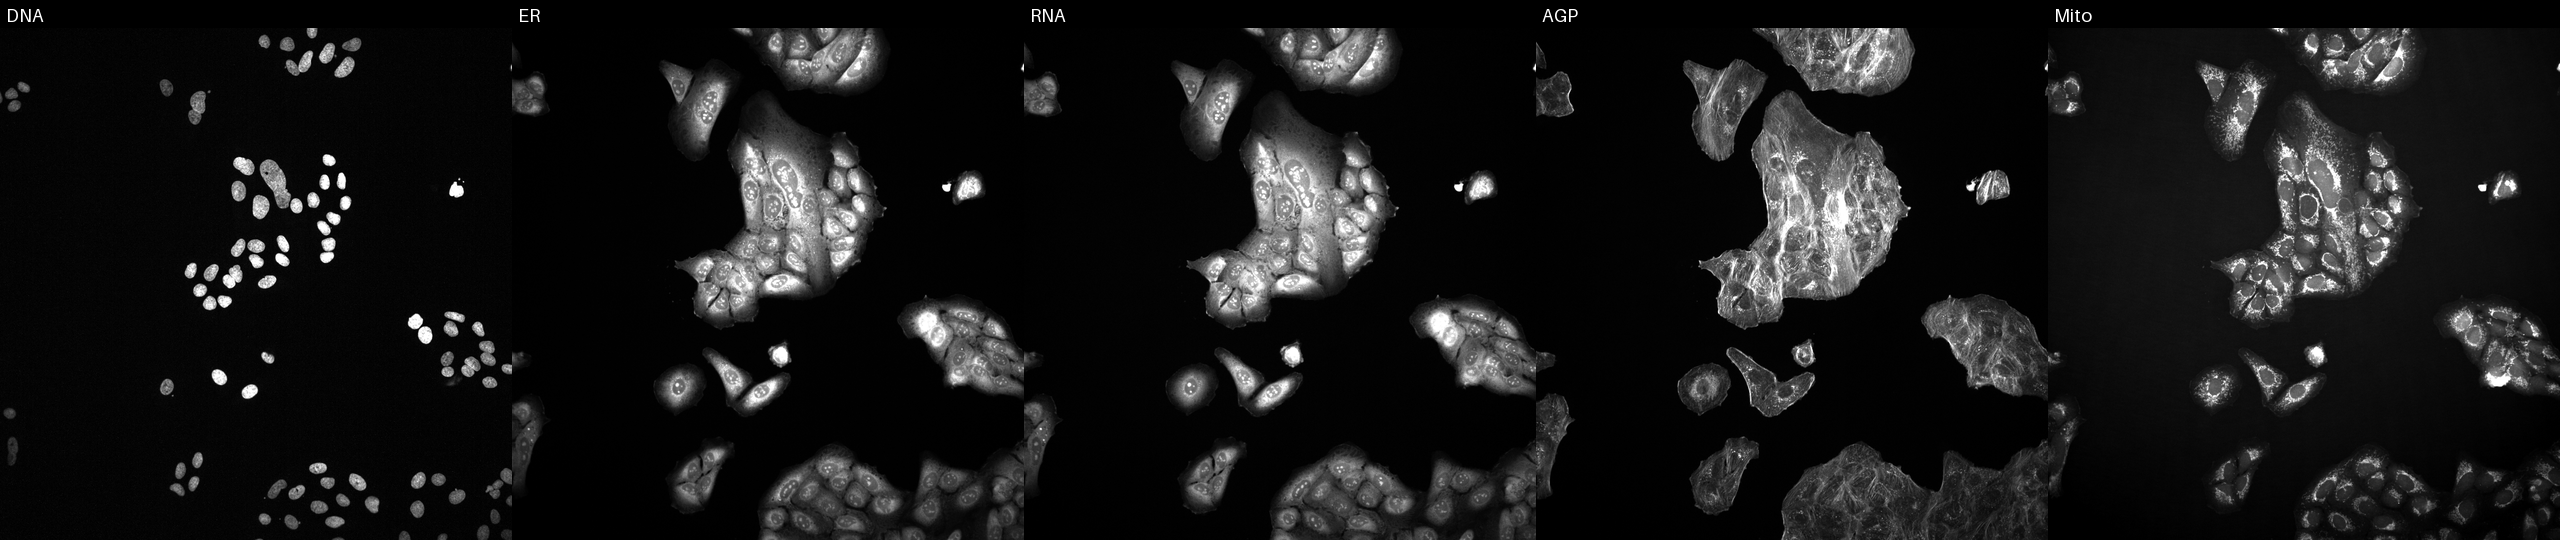
High-content fluorescence microscopy (Cell Painting). Cell line: U2OS. Perturbation: treated with a small-molecule compound (JUMP id JCP2022_052870). From left to right: DNA, ER, RNA, AGP, and Mito.